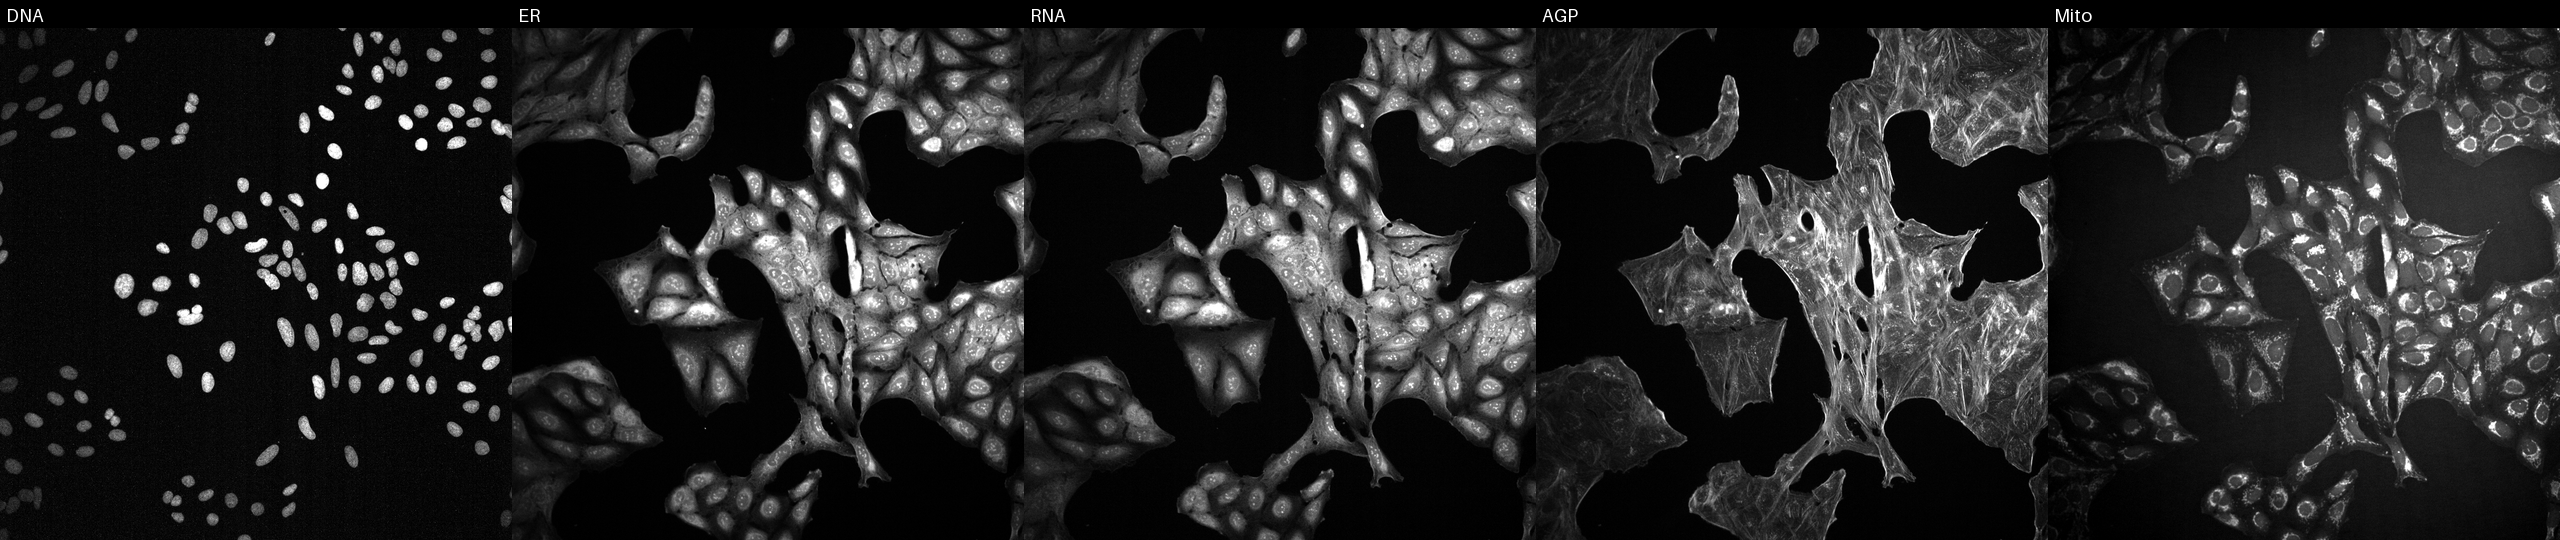
JUMP Cell Painting — TARGET2 plate. U2OS cells treated with dexamethasone (positive-control compound). Panels show, left to right, DNA (nuclei); ER (endoplasmic reticulum); RNA (nucleoli and cytoplasmic RNA); AGP (actin cytoskeleton, Golgi, and plasma membrane); Mito (mitochondria). Source 2, plate 1053599503, well K02.